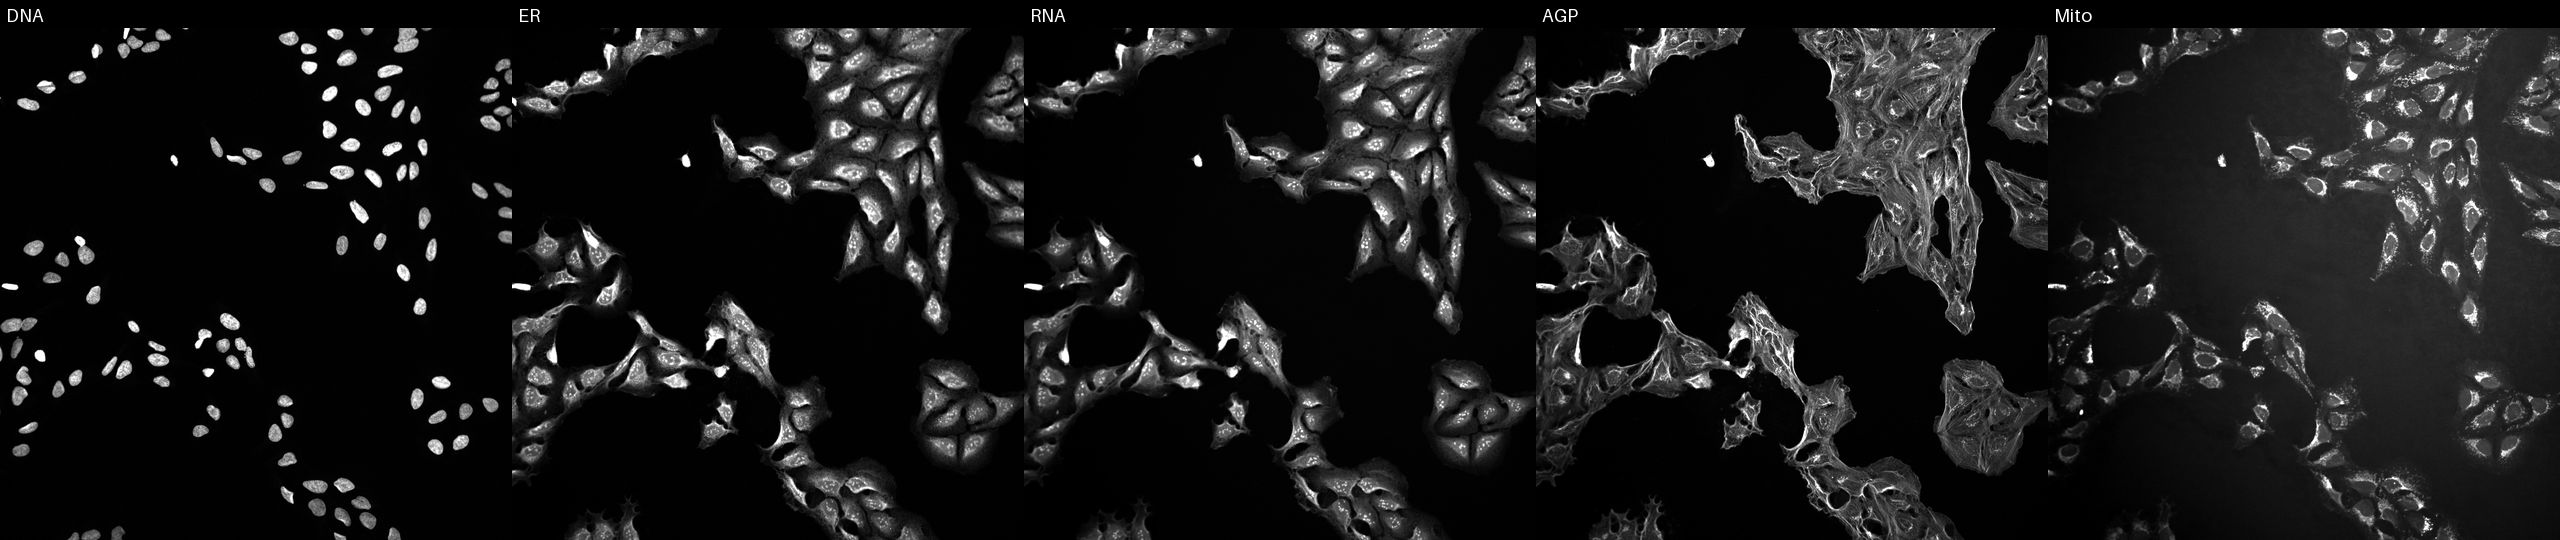
This image strip shows the five Cell Painting channels for a single field of U2OS cells treated with a small-molecule compound (InChIKey XNOPRXBHLZRZKH-UHFFFAOYSA-N). Panels show, left to right, DNA, ER, RNA, AGP, and Mito.